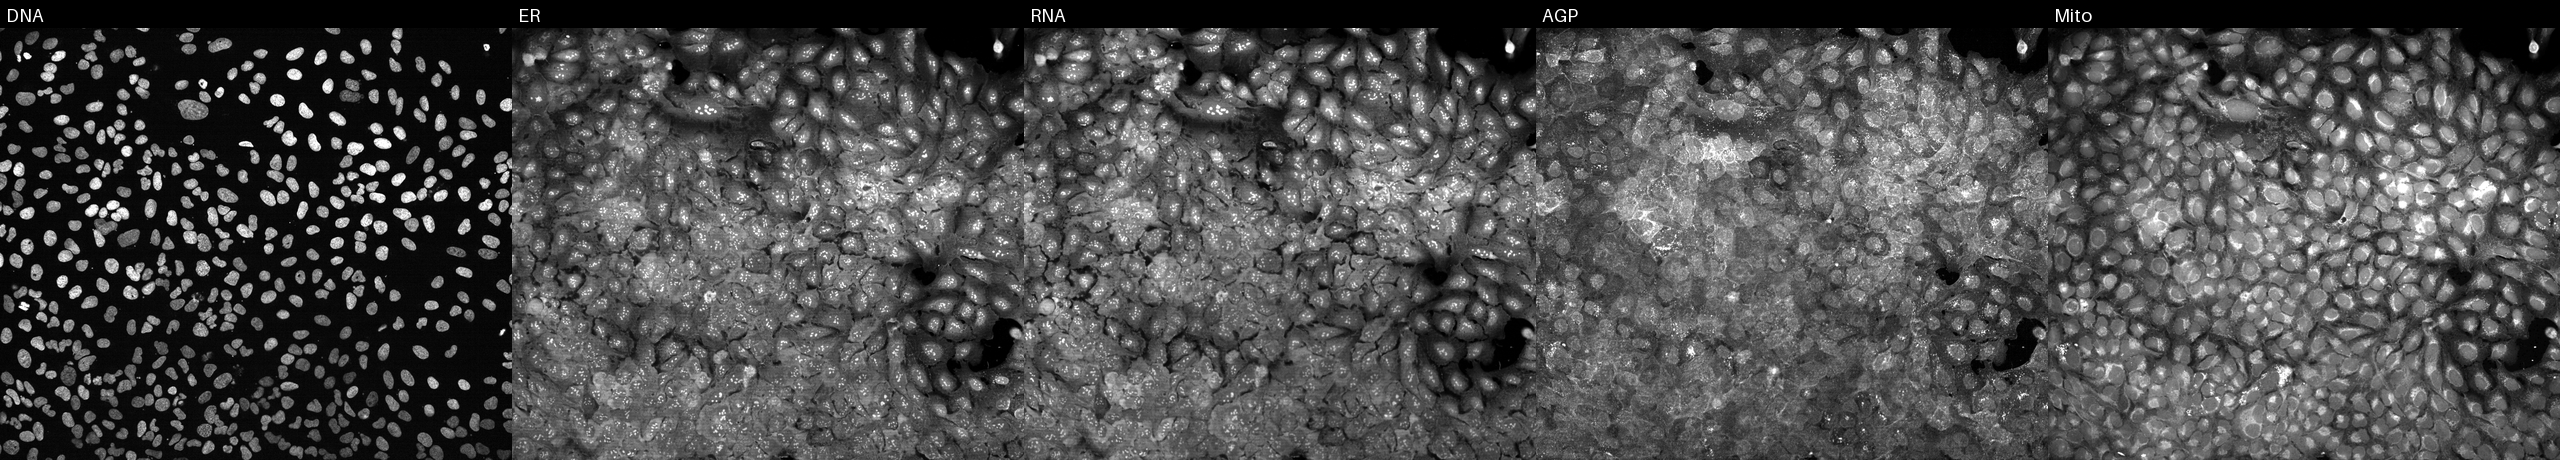
Five-channel Cell Painting image of U2OS cells following CRISPR knockout of CP. The five panels, left to right, show Hoechst 33342, concanavalin A, SYTO 14, phalloidin and WGA, MitoTracker. Source 13, plate CP-CC9-R1-01, well J10.